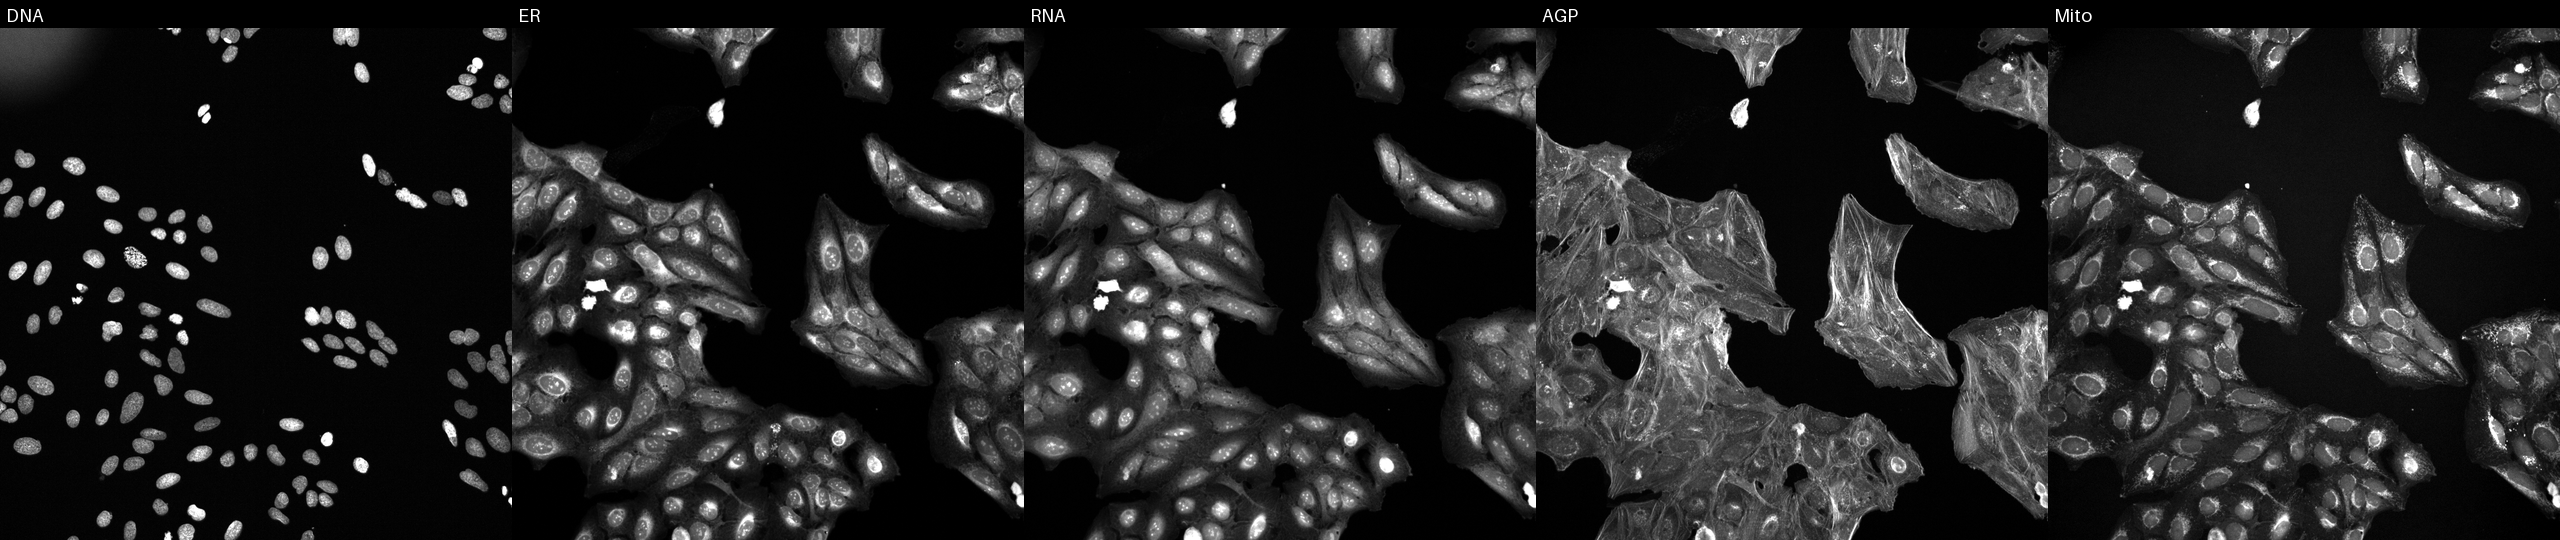
High-content fluorescence microscopy (Cell Painting). Cell line: U2OS. Perturbation: treated with a small-molecule compound (InChIKey PMXCMJLOPOFPBT-UHFFFAOYSA-N). From left to right: DNA, ER, RNA, AGP, and Mito. Source 6, plate 110000294901, well M04.